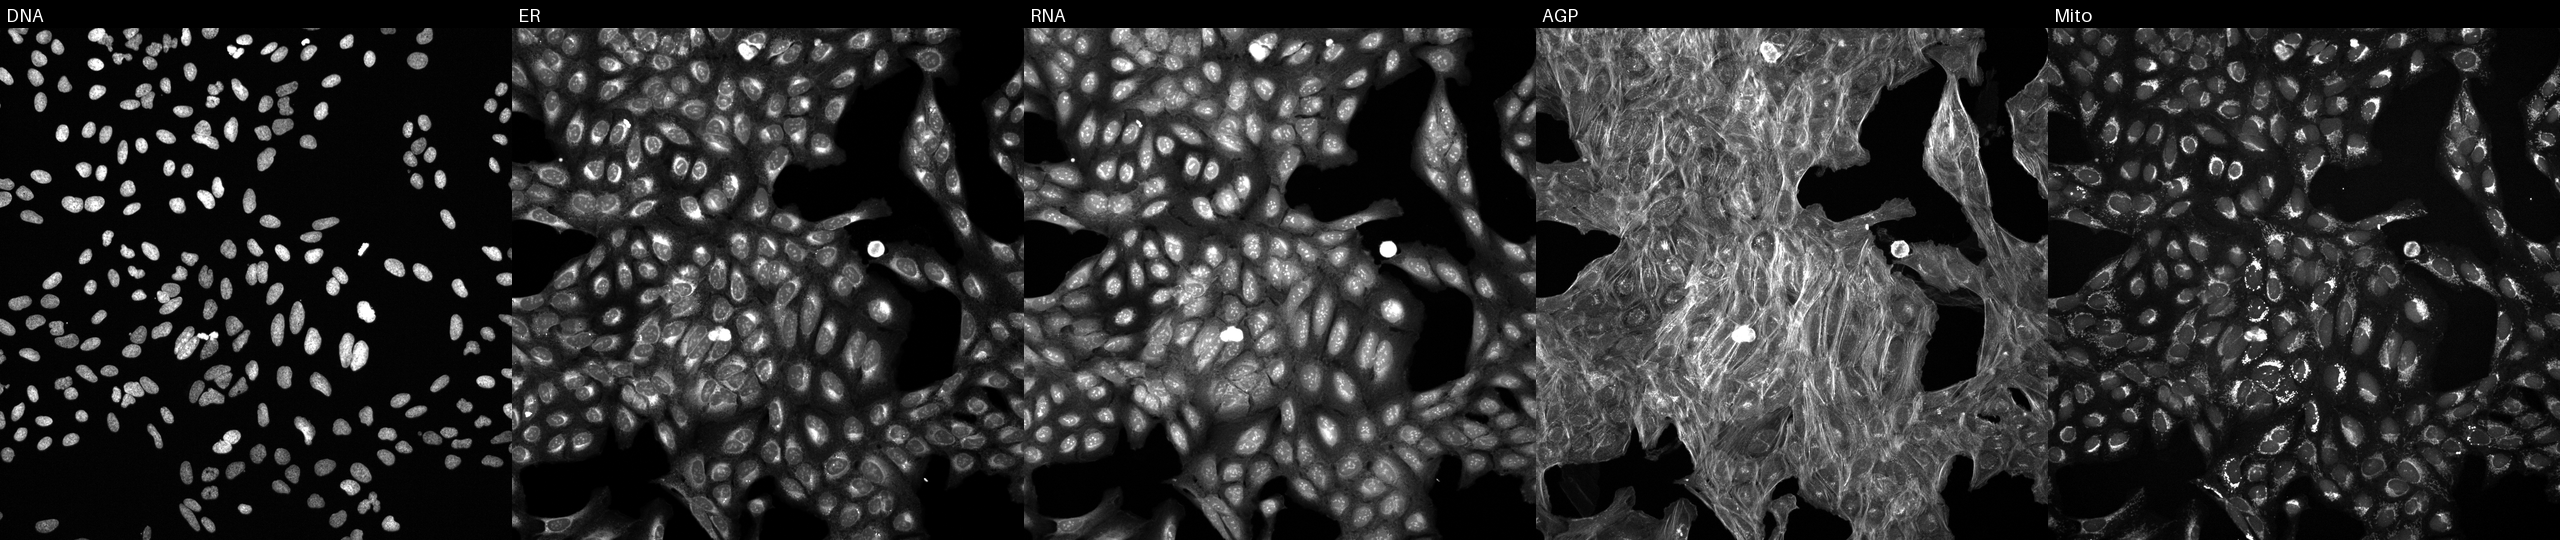
The five panels, left to right, show DNA, ER, RNA, AGP, and Mito. U2OS osteosarcoma cells exposed to a small-molecule compound (InChIKey SMCQDWPTMMXASW-UHFFFAOYSA-N) (JUMP id JCP2022_084128). Cell Painting assay, JUMP-CP dataset.